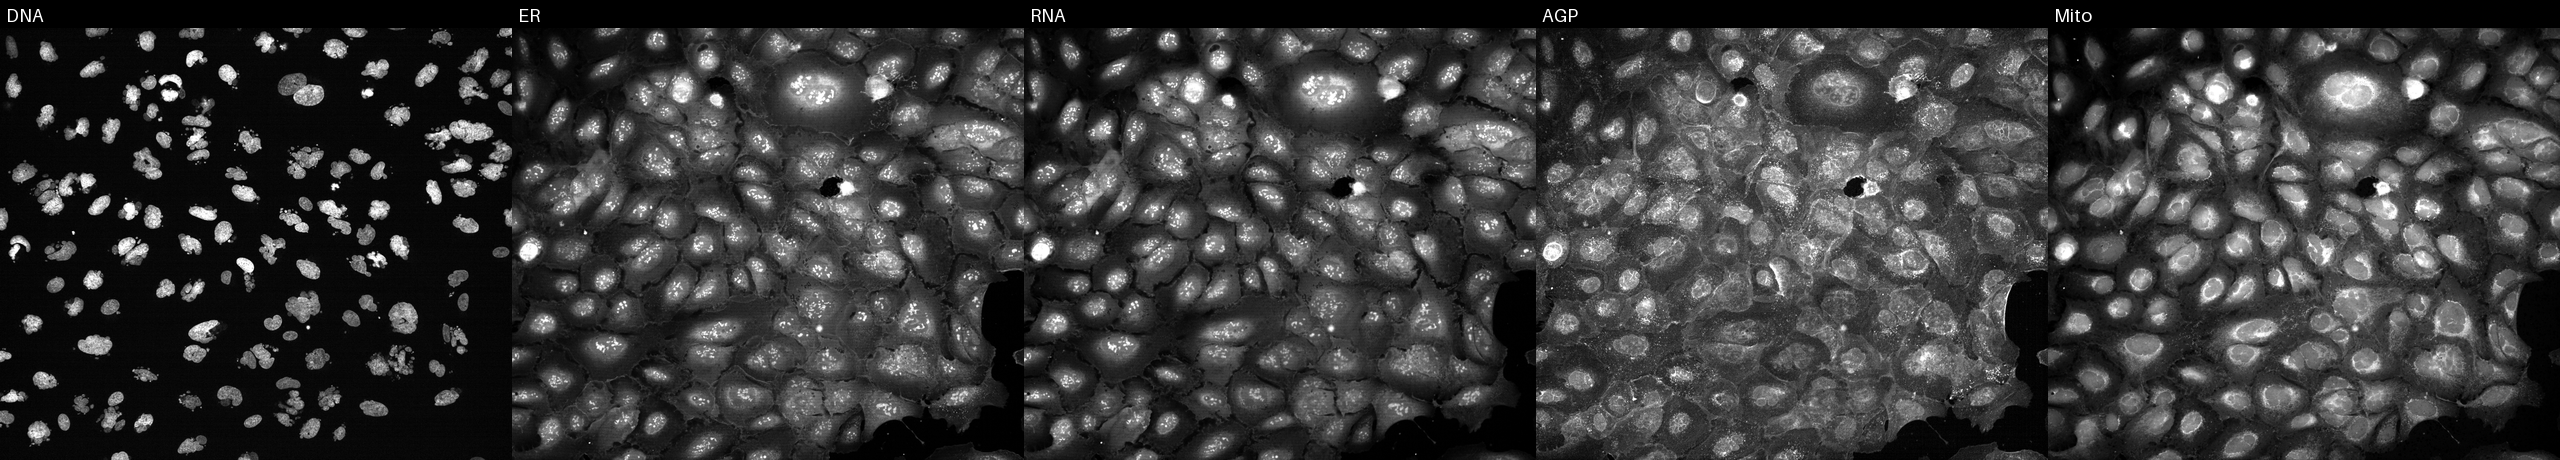
High-content fluorescence microscopy (Cell Painting). Cell line: U2OS. Perturbation: treated with AMG900 (positive-control compound). Channels (left→right): DNA (nuclei); ER (endoplasmic reticulum); RNA (nucleoli and cytoplasmic RNA); AGP (actin cytoskeleton, Golgi, and plasma membrane); Mito (mitochondria).